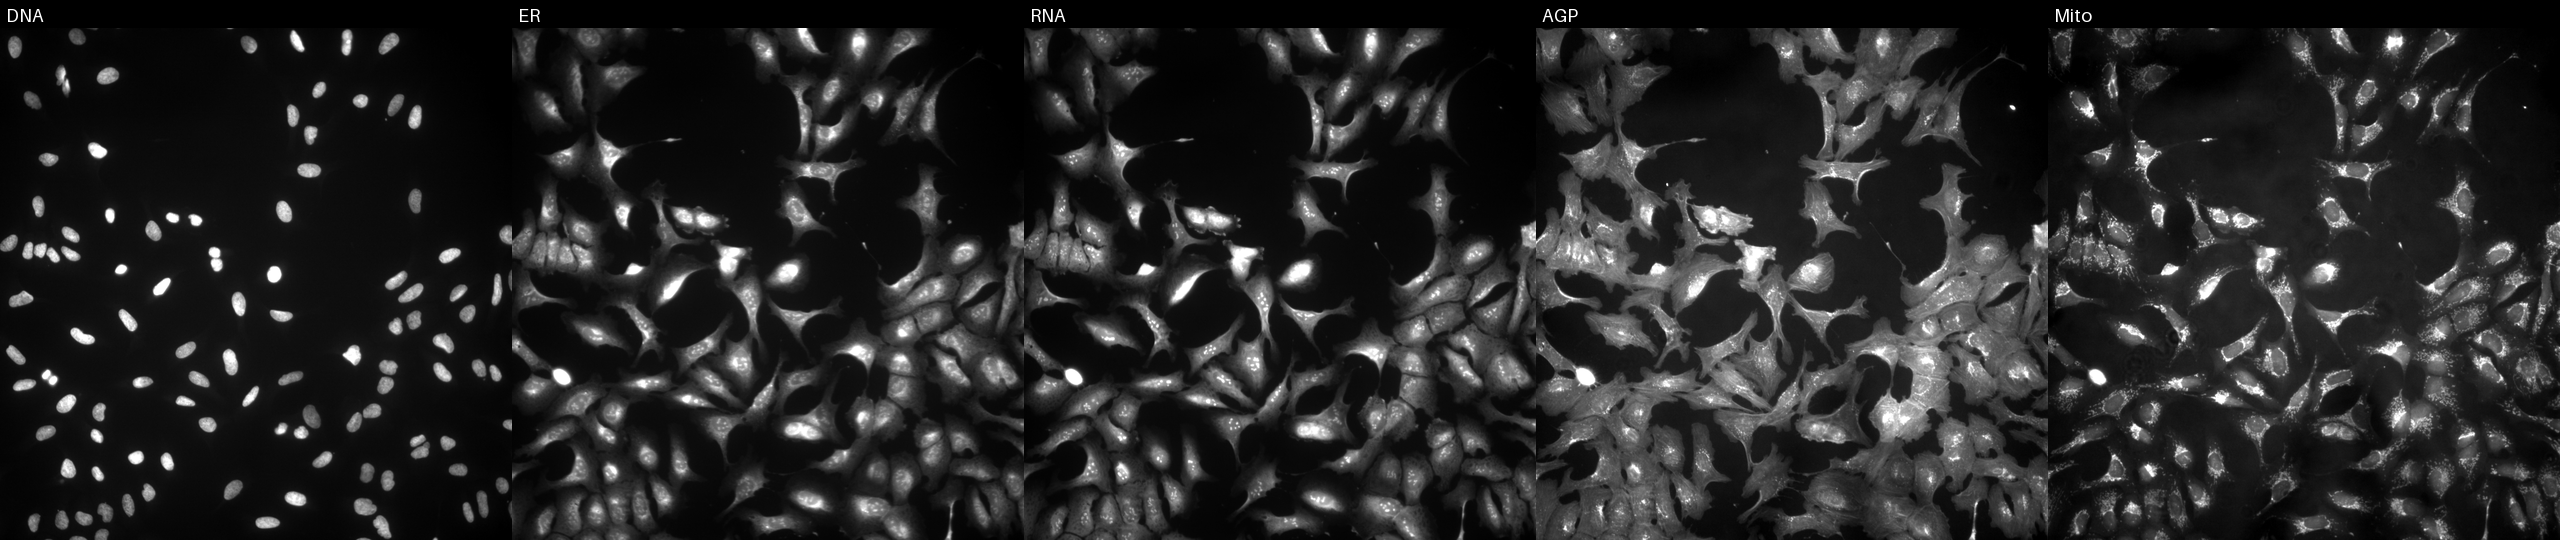
JUMP Cell Painting — ORF plate. U2OS cells with TUBE1 overexpressed (ORF). Channels (left→right): DNA (nuclei); ER (endoplasmic reticulum); RNA (nucleoli and cytoplasmic RNA); AGP (actin cytoskeleton, Golgi, and plasma membrane); Mito (mitochondria).